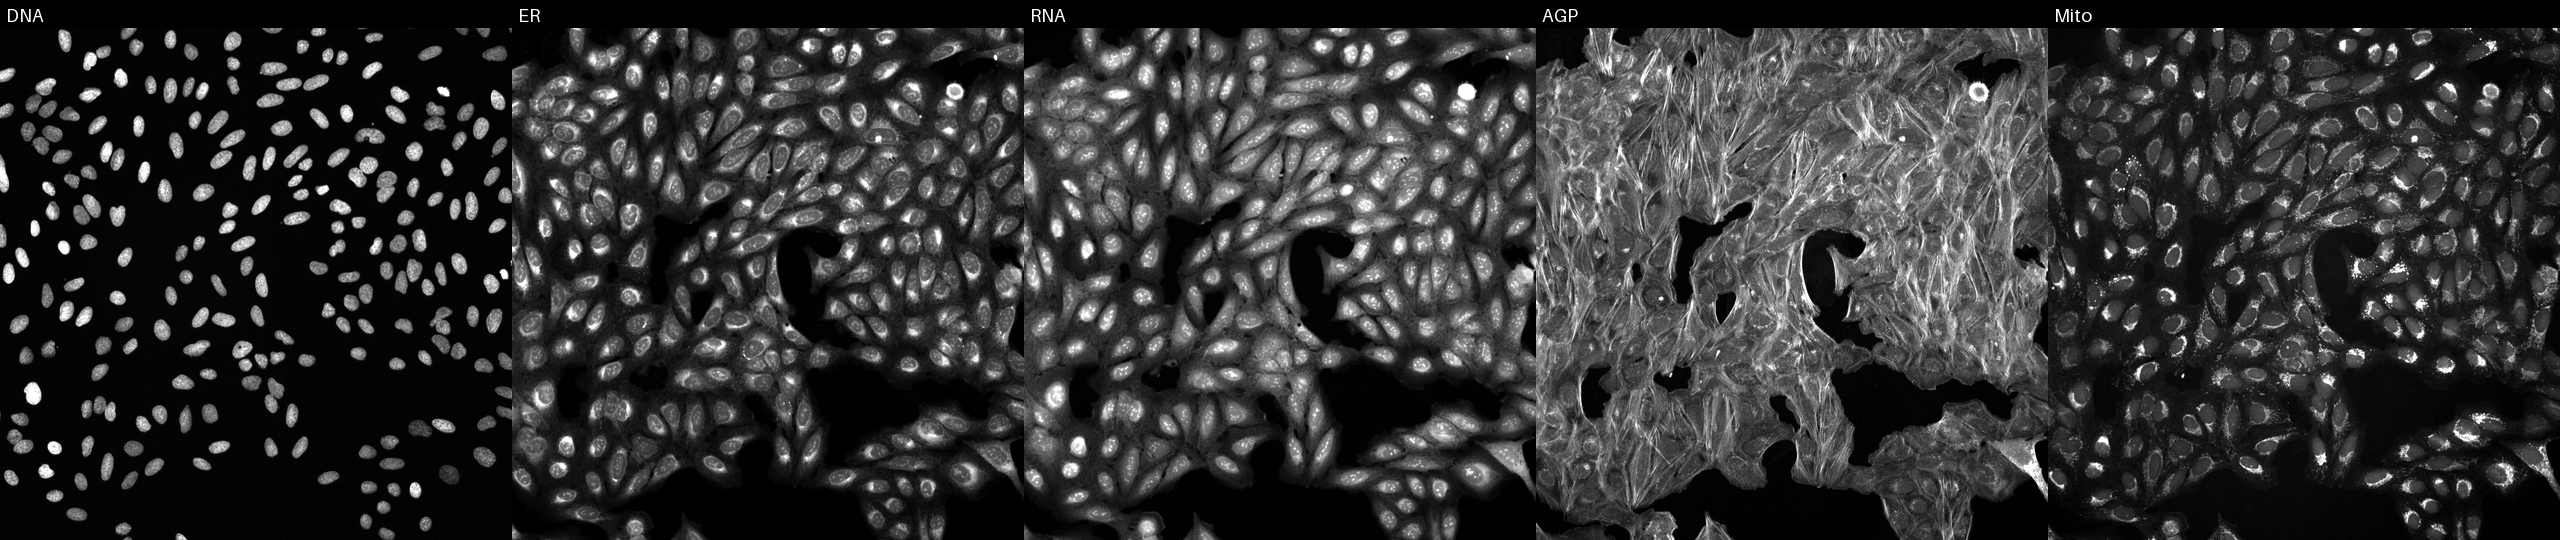
This image strip shows the five Cell Painting channels for a single field of U2OS cells exposed to a small-molecule compound (InChIKey QMUXVIAJFYOJBC-UHFFFAOYSA-N) [SMILES: CN(C)S(=O)(=O)c1ccc2c(c1)cc(C(=O)N1CCOCC1)n2Cc1ccccc1] (JUMP id JCP2022_074527). From left to right: DNA, ER, RNA, AGP, and Mito. Source 6, plate 110000293082, well G06.